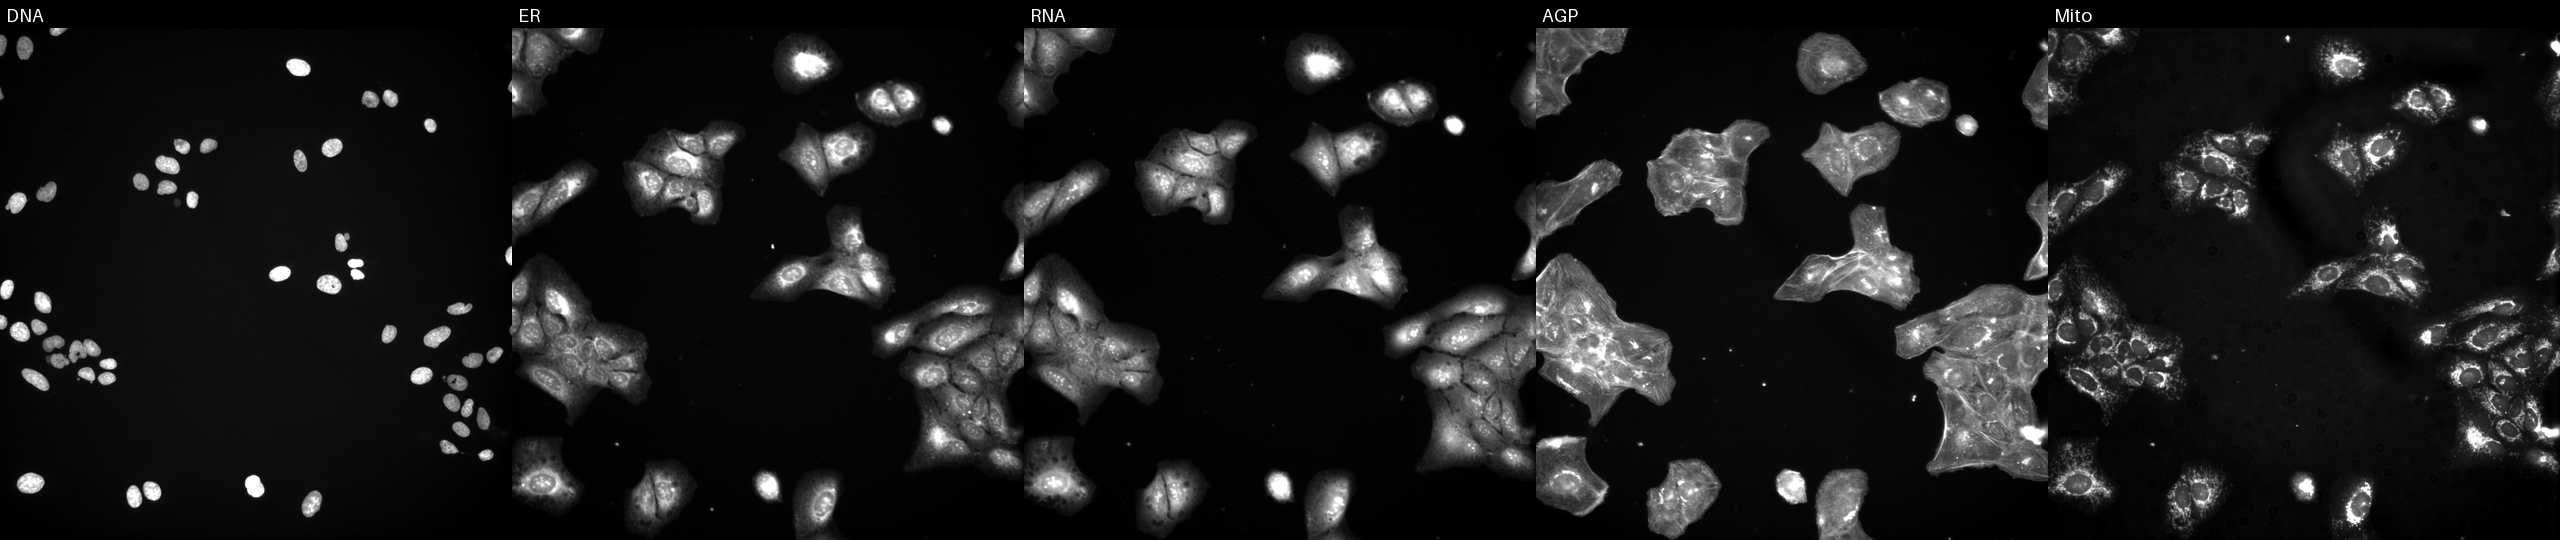
Five-channel Cell Painting image of U2OS cells exposed to a small-molecule compound (InChIKey RAMROQQYRRQPDL-UHFFFAOYSA-N) [SMILES: CC(C)C(CO)N=c1[nH]c(=Nc2cc(N)cc(Cl)c2)c2ncn(C(C)C)c2[nH]1]. Panels show, left to right, DNA, ER, RNA, AGP, and Mito.